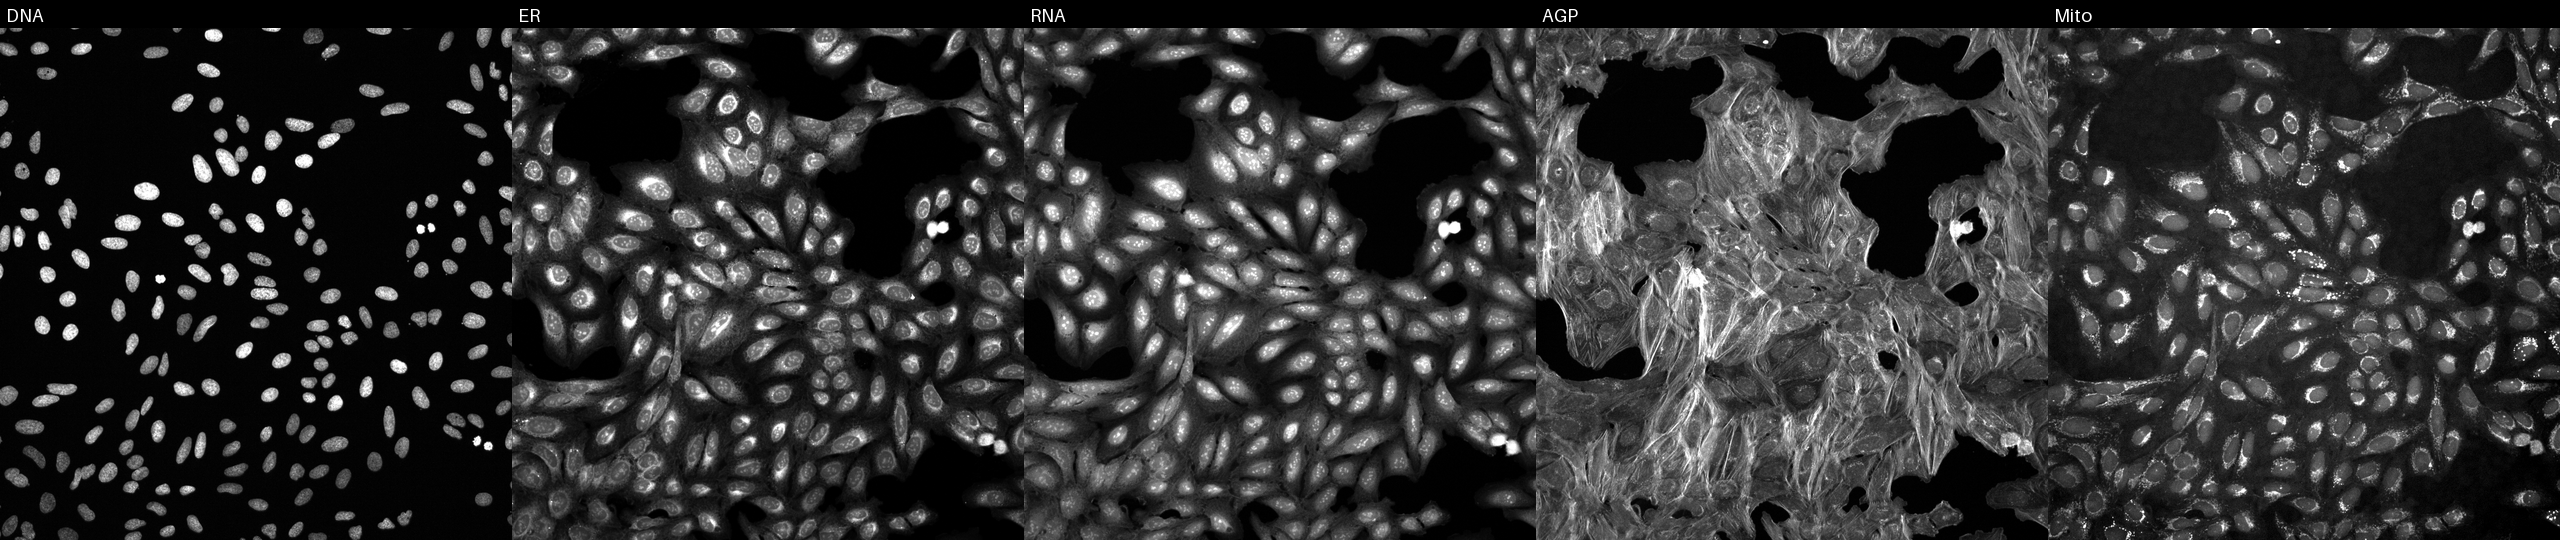
This image strip shows the five Cell Painting channels for a single field of U2OS cells treated with a small-molecule compound [SMILES: N=C(N)Nc1ccc(C(=O)Oc2ccc3cc(C(=N)N)ccc3c2)cc1]. From left to right: Hoechst 33342, concanavalin A, SYTO 14, phalloidin and WGA, MitoTracker.